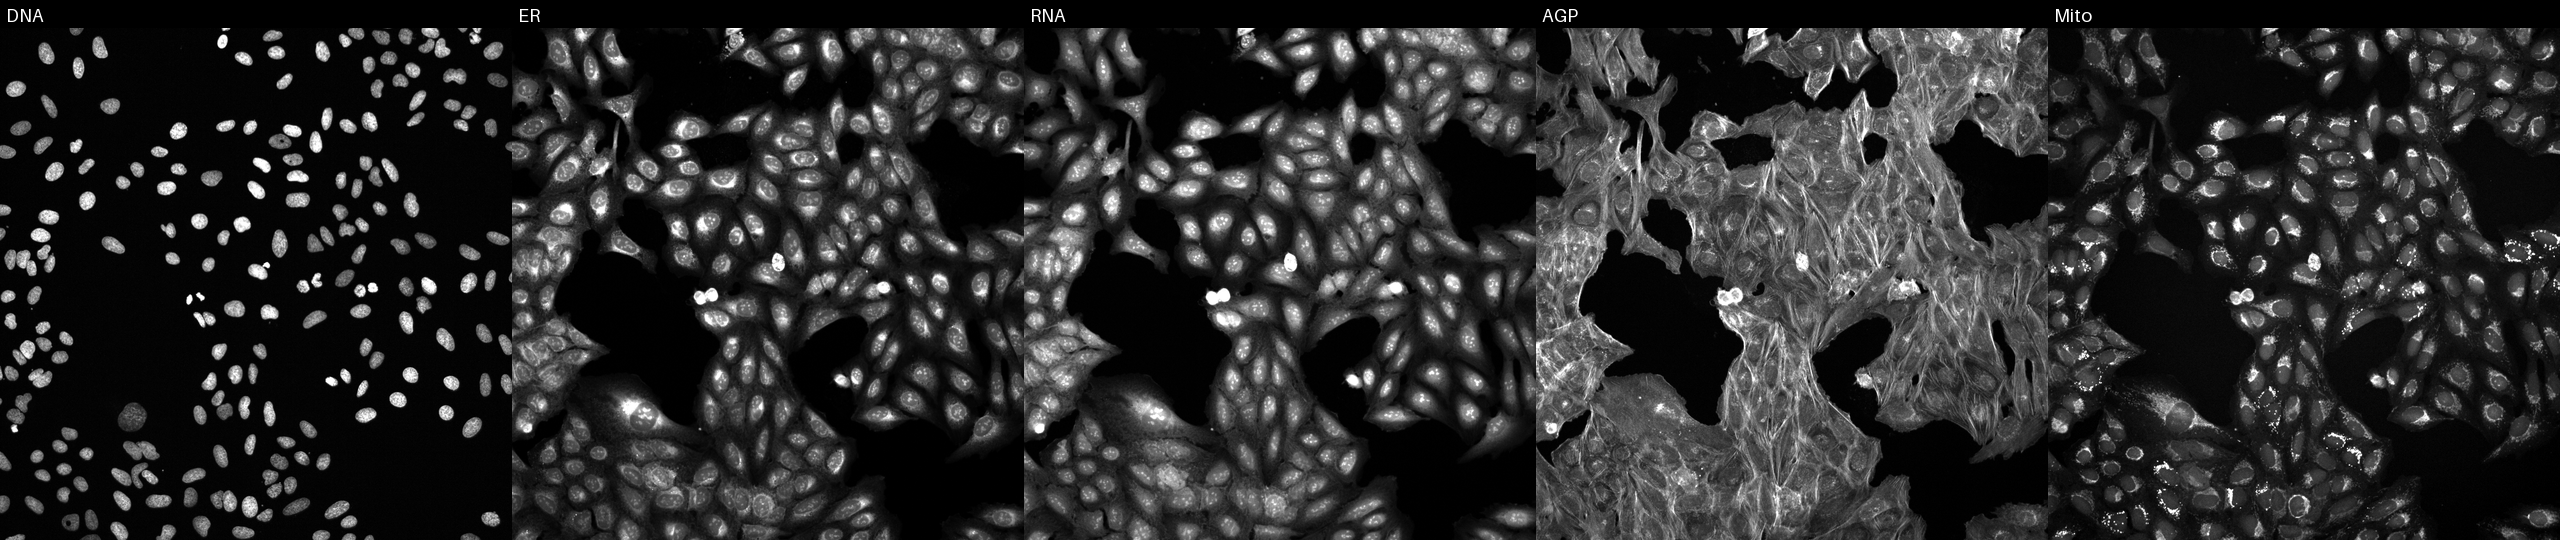
Five-channel Cell Painting image of U2OS cells treated with a small-molecule compound (InChIKey TZDUHAJSIBHXDL-UHFFFAOYSA-N). The five panels, left to right, show DNA, ER, RNA, AGP, and Mito. Source 6, plate 110000293081, well O18.